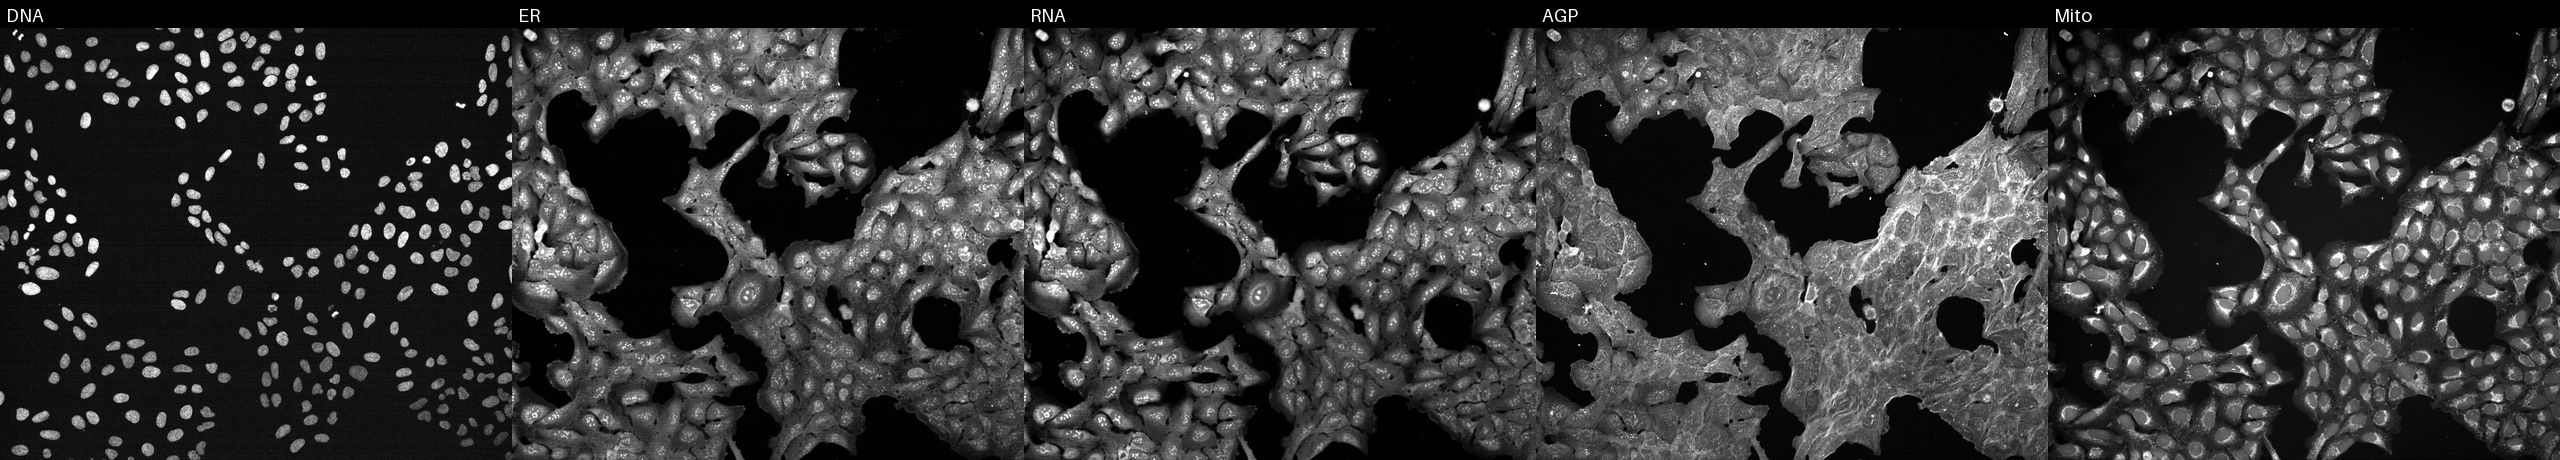
Channels (left→right): DNA, ER, RNA, AGP, and Mito. U2OS osteosarcoma cells exposed to DMSO alone as a negative control (JUMP id JCP2022_033924). Cell Painting assay, JUMP-CP dataset.